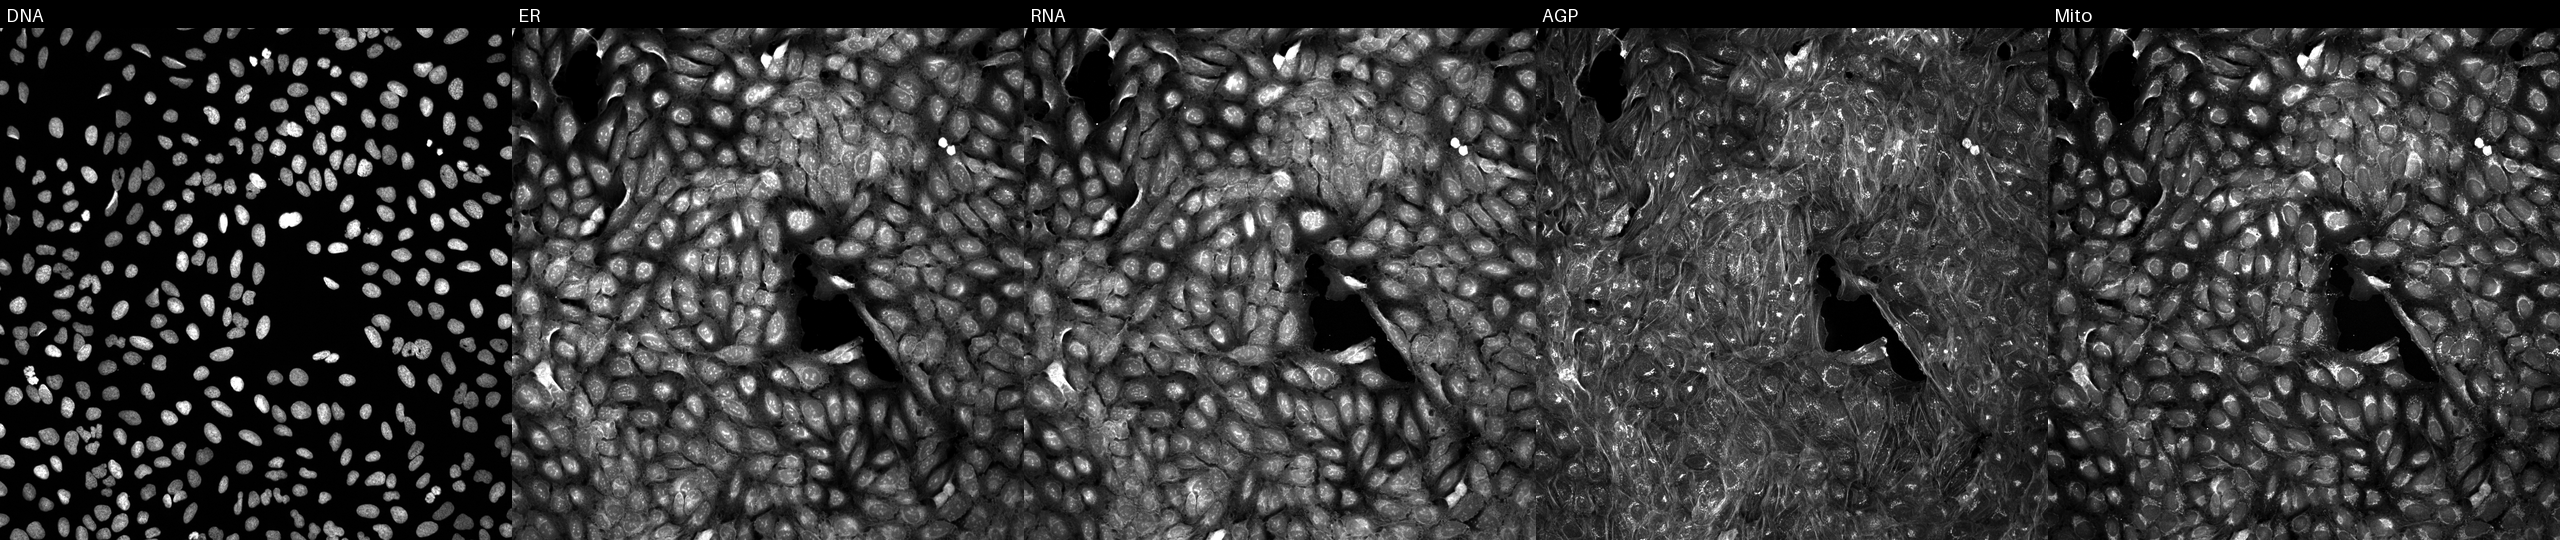
From left to right: DNA (nuclei); ER (endoplasmic reticulum); RNA (nucleoli and cytoplasmic RNA); AGP (actin cytoskeleton, Golgi, and plasma membrane); Mito (mitochondria). U2OS osteosarcoma cells treated with DMSO vehicle only (negative control) (JUMP id JCP2022_033924). Cell Painting assay, JUMP-CP dataset.